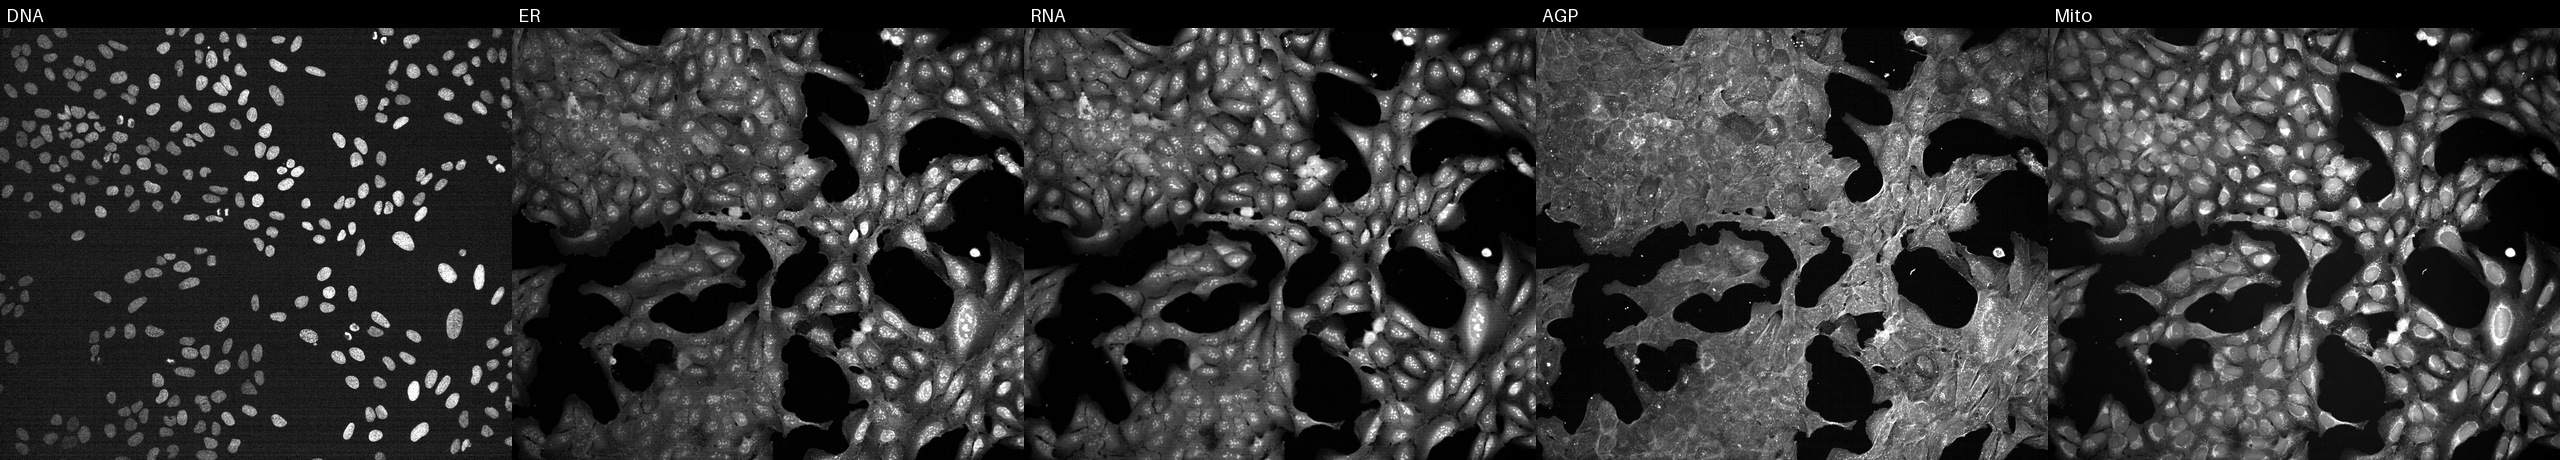
Five-channel Cell Painting image of U2OS cells exposed to DMSO alone as a negative control. Channels (left→right): DNA, ER, RNA, AGP, and Mito.